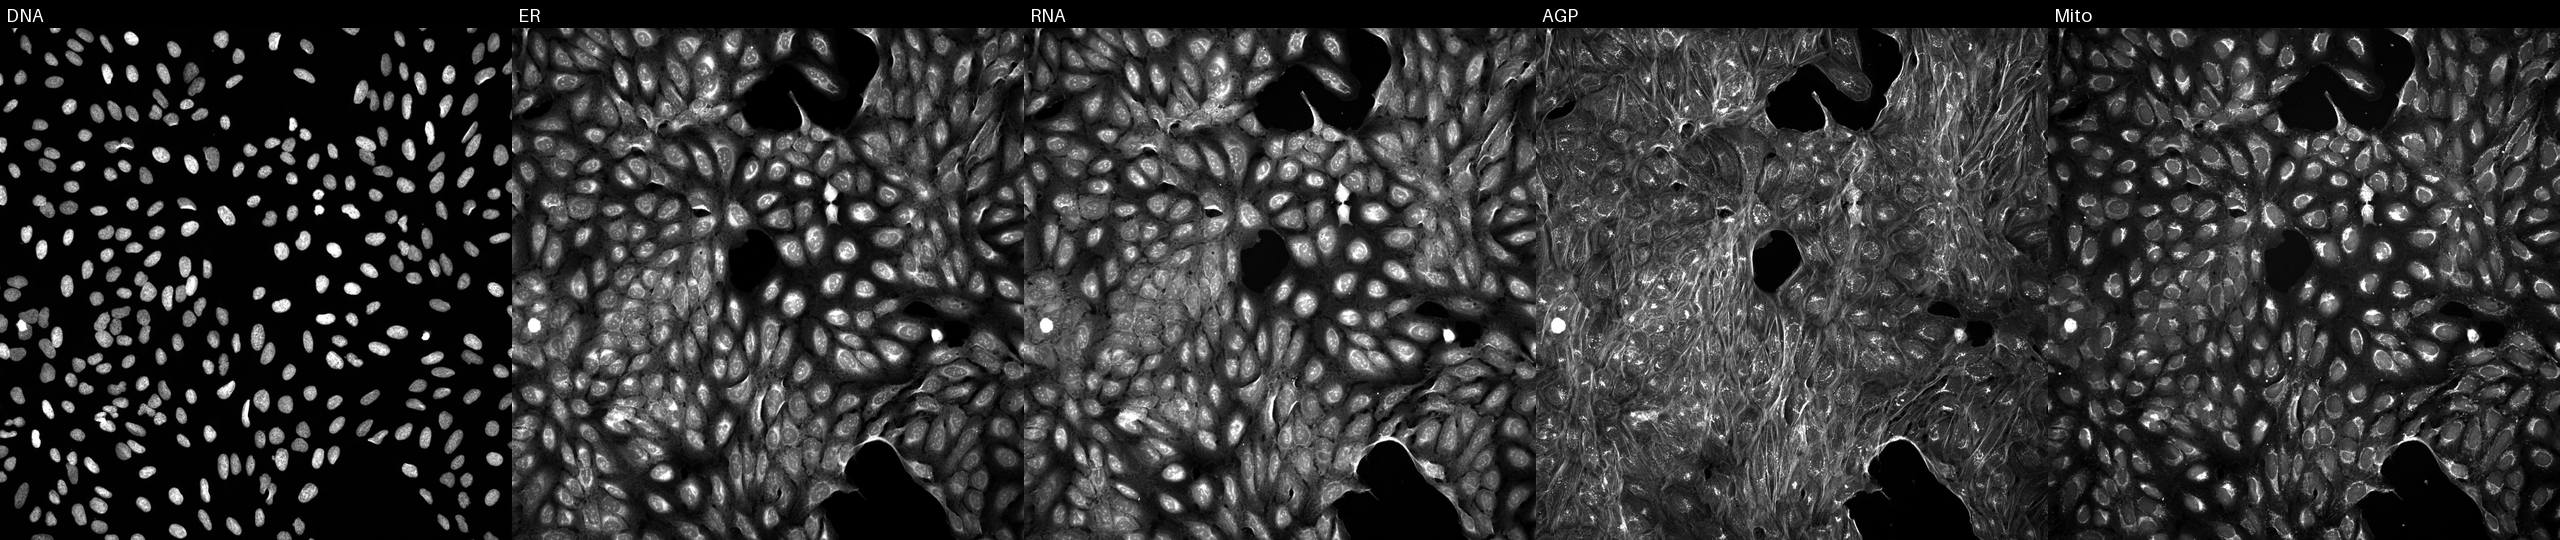
U2OS cells, Cell Painting assay, treated with a small-molecule compound (InChIKey KRKNYBCHXYNGOX-UHFFFAOYSA-N). Channels (left→right): Hoechst 33342, concanavalin A, SYTO 14, phalloidin and WGA, MitoTracker. Each panel is percentile-stretched 16-bit fluorescence. Source 5, plate ACPJUM051, well L12.